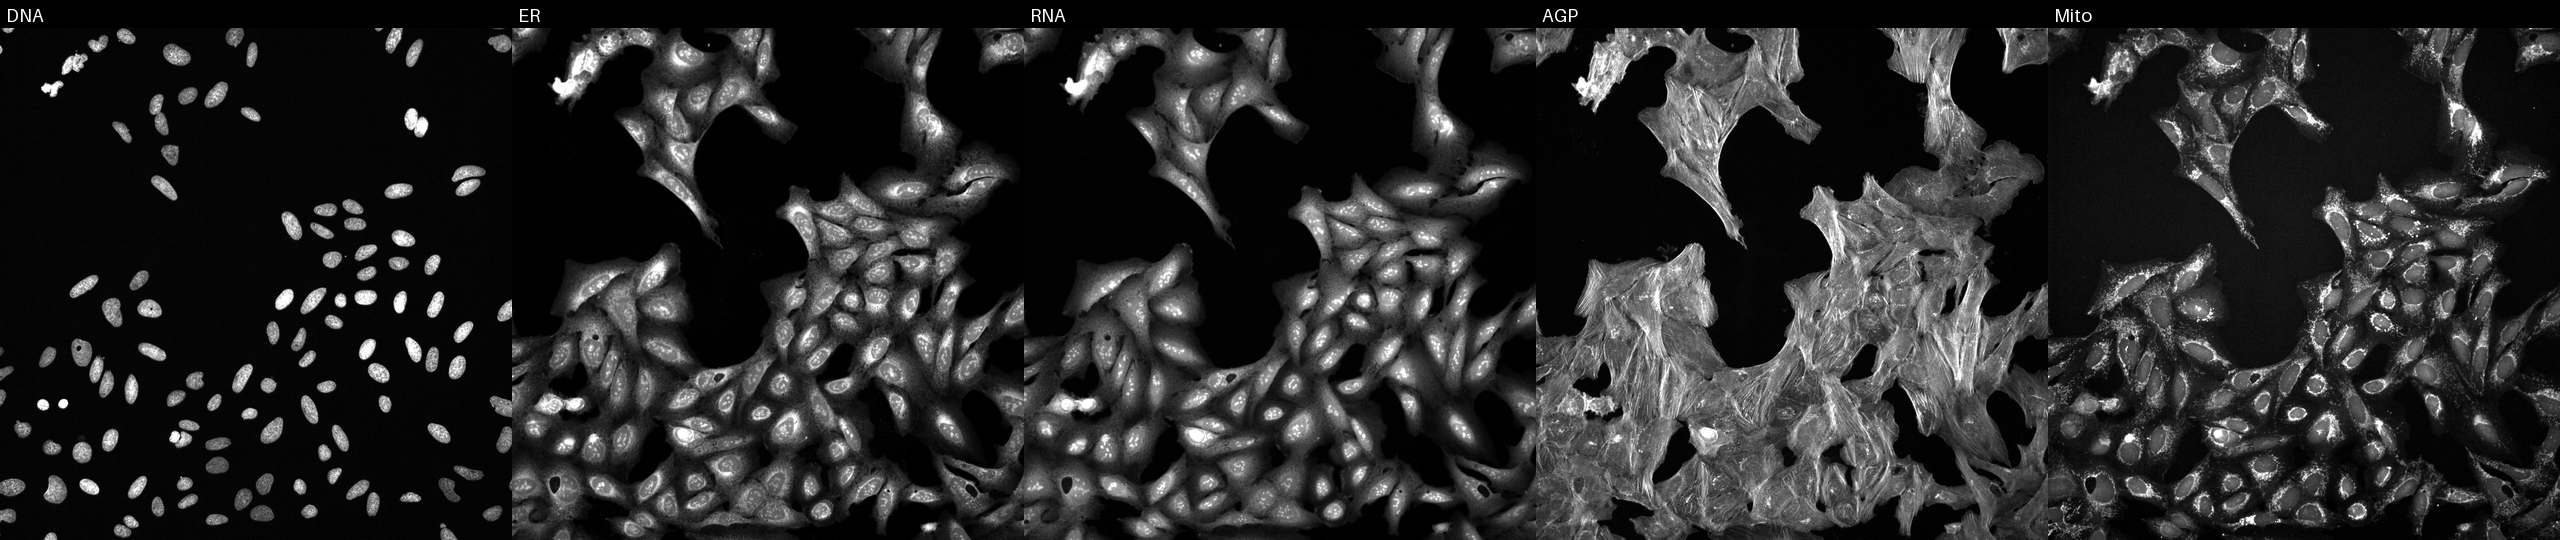
Channels (left→right): Hoechst 33342, concanavalin A, SYTO 14, phalloidin and WGA, MitoTracker. U2OS osteosarcoma cells perturbed with a small-molecule compound (InChIKey FDXAACNAAIDLTG-UHFFFAOYSA-N). Cell Painting assay, JUMP-CP dataset.